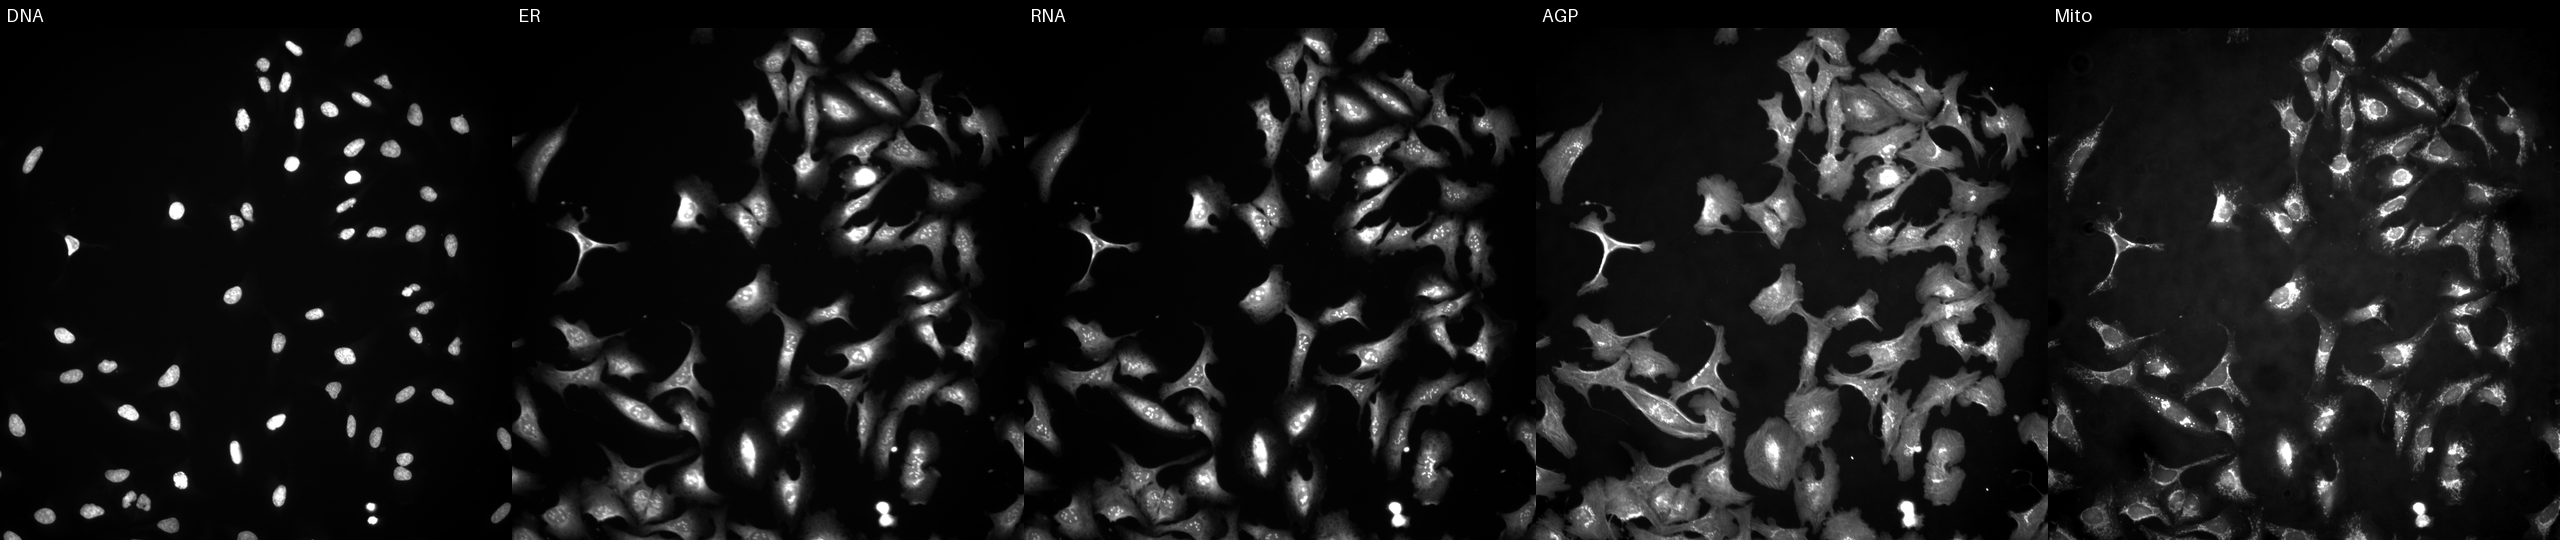
Five-channel Cell Painting image of U2OS cells with AKT1 overexpressed (ORF). Panels show, left to right, DNA, ER, RNA, AGP, and Mito.